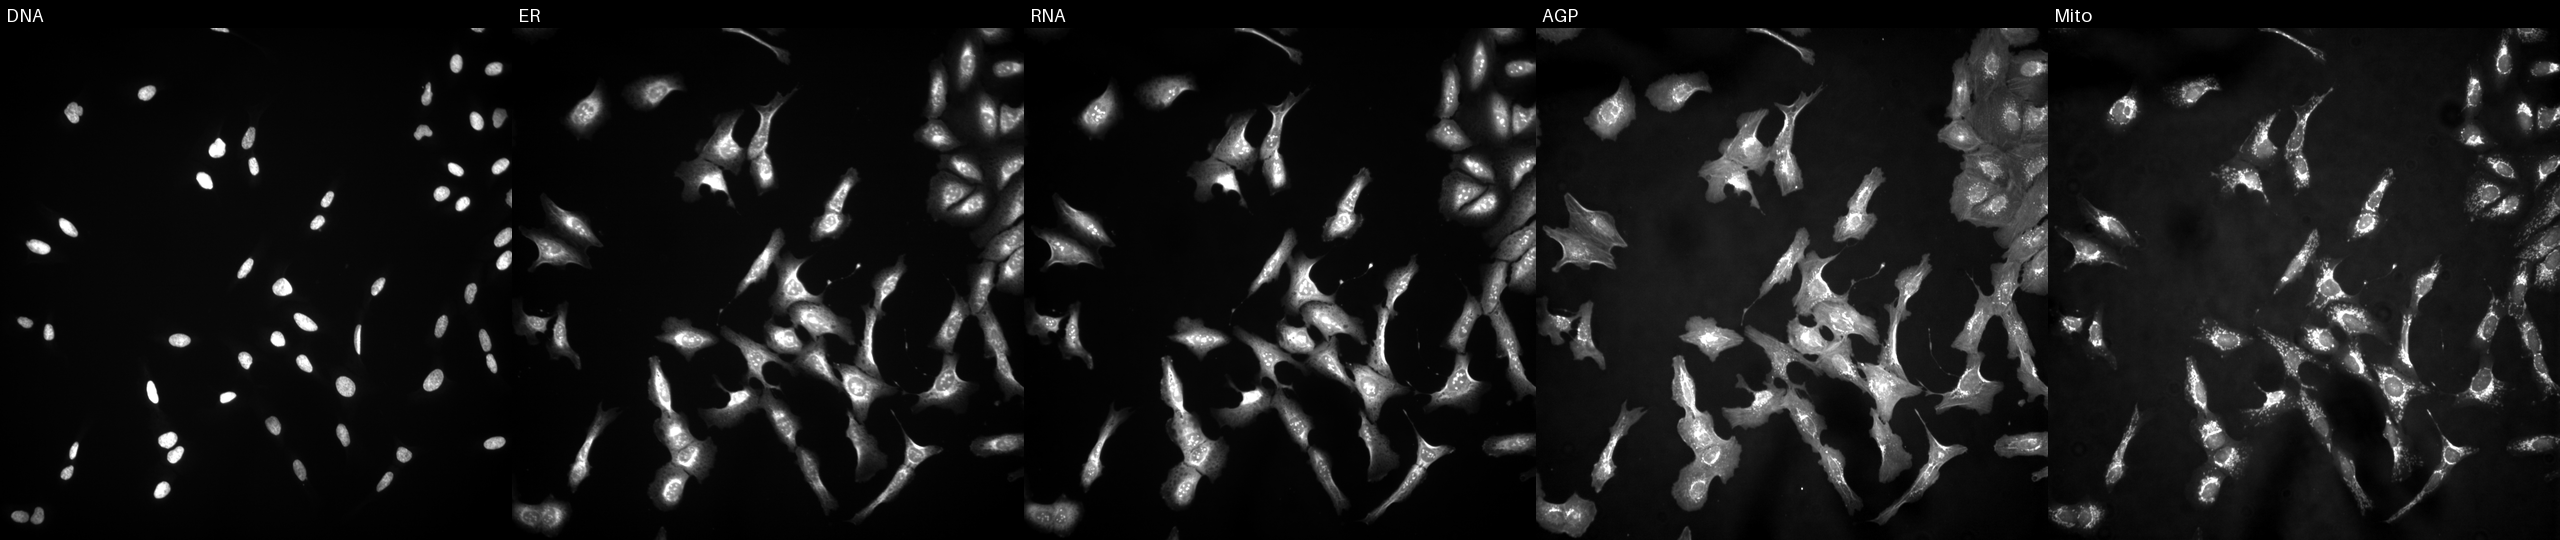
Channels (left→right): DNA, ER, RNA, AGP, and Mito. U2OS osteosarcoma cells with MRPS25 overexpressed (ORF) (JUMP id JCP2022_903708). Cell Painting assay, JUMP-CP dataset. Source 4, plate BR00121543, well D24.